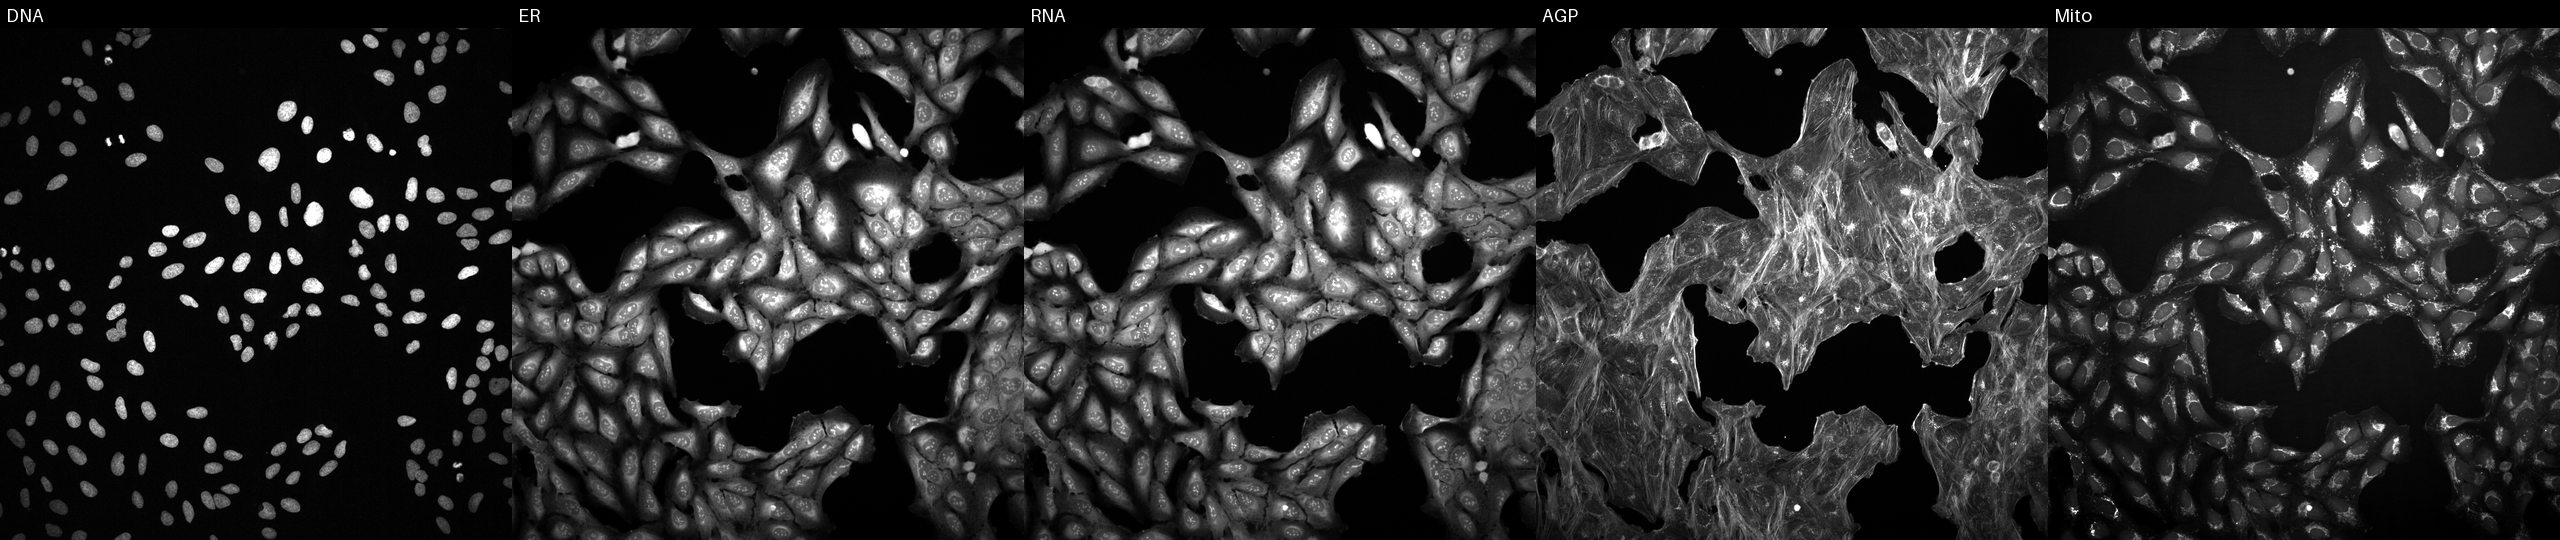
Channels (left→right): DNA (nuclei); ER (endoplasmic reticulum); RNA (nucleoli and cytoplasmic RNA); AGP (actin cytoskeleton, Golgi, and plasma membrane); Mito (mitochondria). U2OS osteosarcoma cells perturbed with a small-molecule compound (InChIKey IFIUFCJFLGCQPH-UHFFFAOYSA-N) (JUMP id JCP2022_034709). Cell Painting assay, JUMP-CP dataset. Source 2, plate 1053597936, well G17.